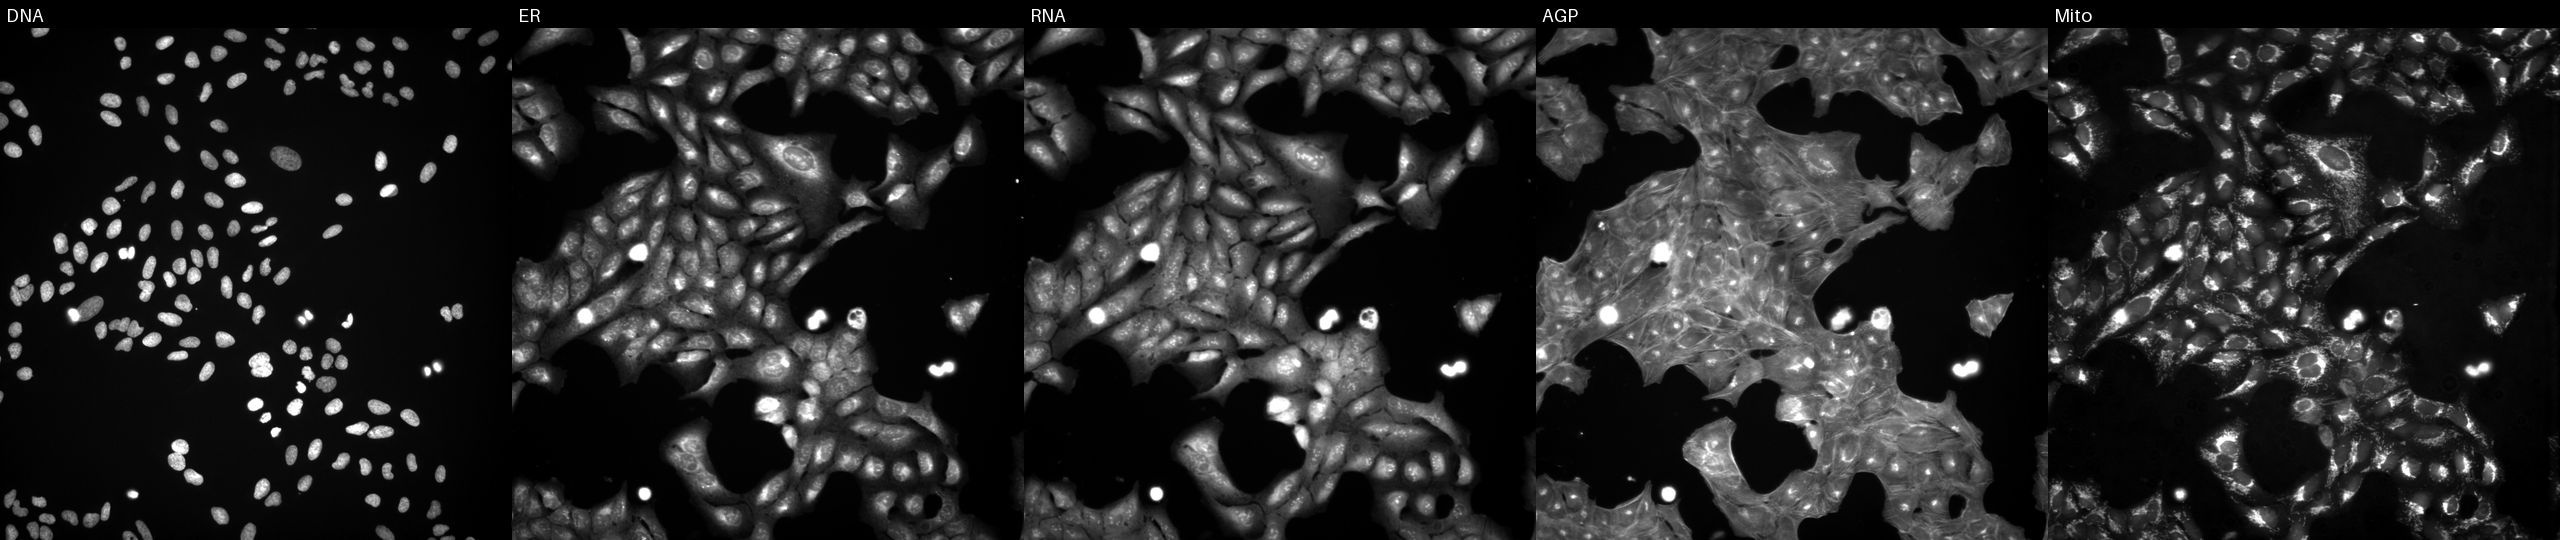
U2OS cells, Cell Painting assay, perturbed with a small-molecule compound (InChIKey HCRKCZRJWPKOAR-UHFFFAOYSA-N) [SMILES: CCNC1CN(CCCOC)S(=O)(=O)c2sc(S(N)(=O)=O)cc21] (JUMP id JCP2022_029365). From left to right: Hoechst 33342, concanavalin A, SYTO 14, phalloidin and WGA, MitoTracker. Each panel is percentile-stretched 16-bit fluorescence.